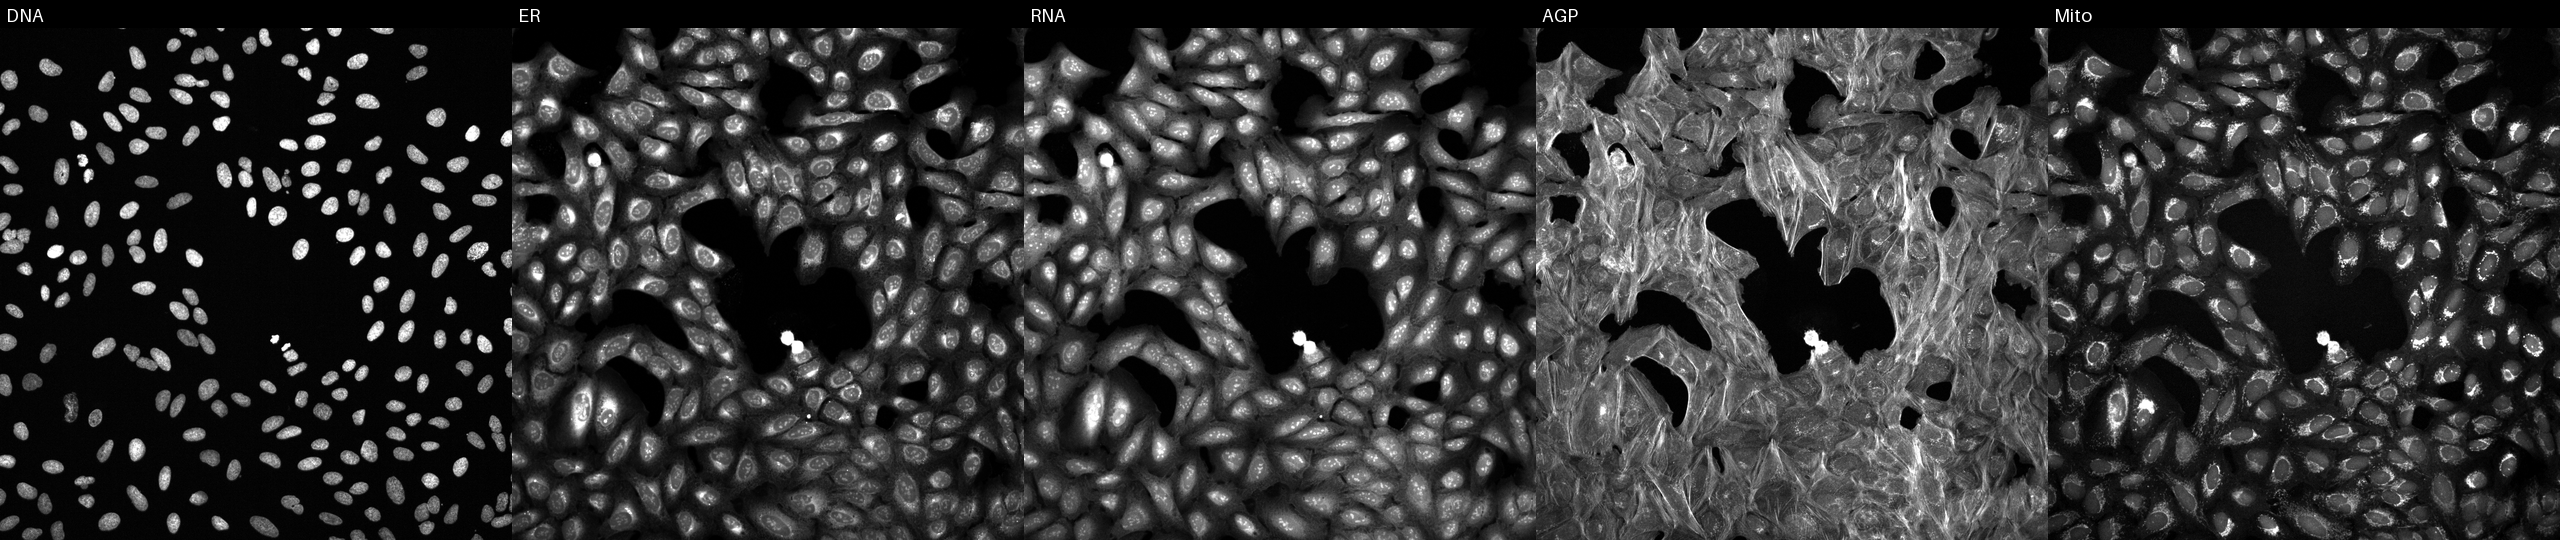
The five panels, left to right, show DNA (nuclei); ER (endoplasmic reticulum); RNA (nucleoli and cytoplasmic RNA); AGP (actin cytoskeleton, Golgi, and plasma membrane); Mito (mitochondria). U2OS osteosarcoma cells treated with a small-molecule compound (InChIKey NXNKJLOEGWSJGI-UHFFFAOYSA-N) (JUMP id JCP2022_062023). Cell Painting assay, JUMP-CP dataset.